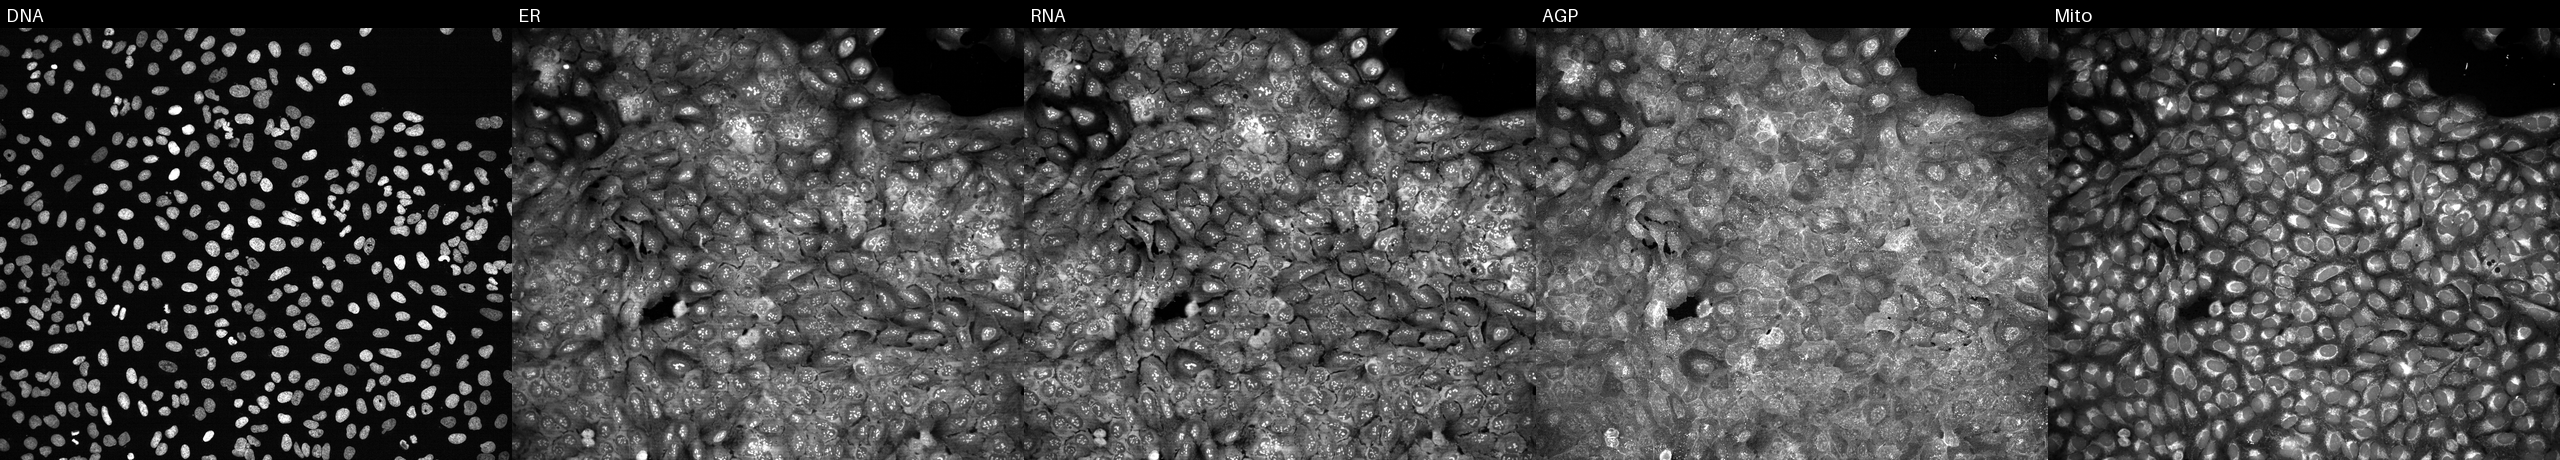
This image strip shows the five Cell Painting channels for a single field of U2OS cells CRISPR-edited to disrupt CNP. The five panels, left to right, show Hoechst 33342, concanavalin A, SYTO 14, phalloidin and WGA, MitoTracker.